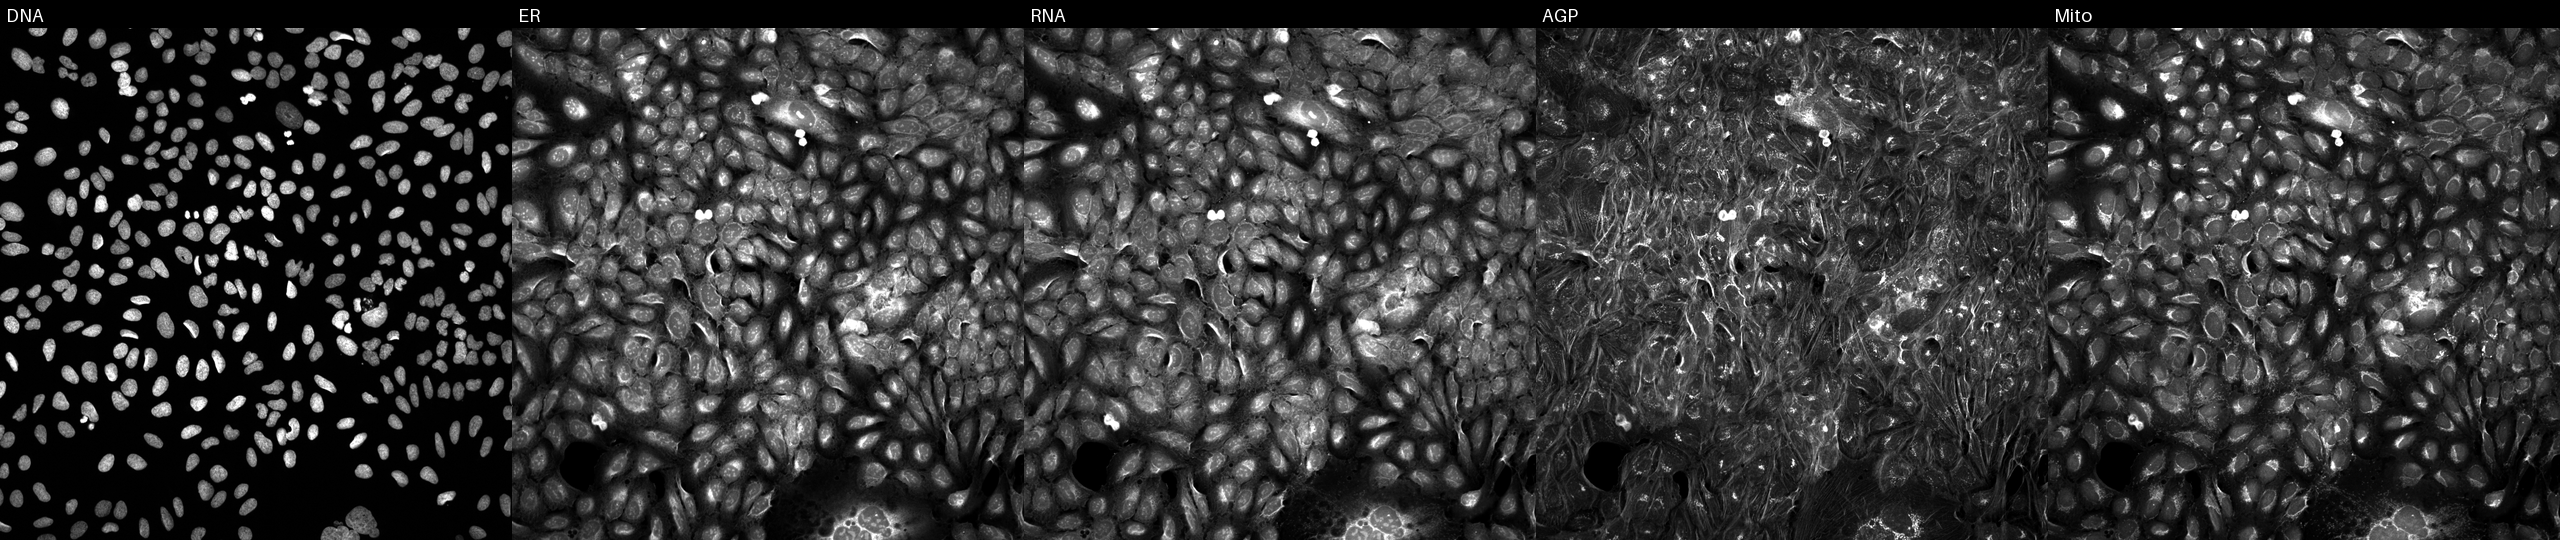
Five-channel Cell Painting image of U2OS cells exposed to a small-molecule compound. The five panels, left to right, show DNA (nuclei); ER (endoplasmic reticulum); RNA (nucleoli and cytoplasmic RNA); AGP (actin cytoskeleton, Golgi, and plasma membrane); Mito (mitochondria). Source 5, plate APTJUM106, well P06.